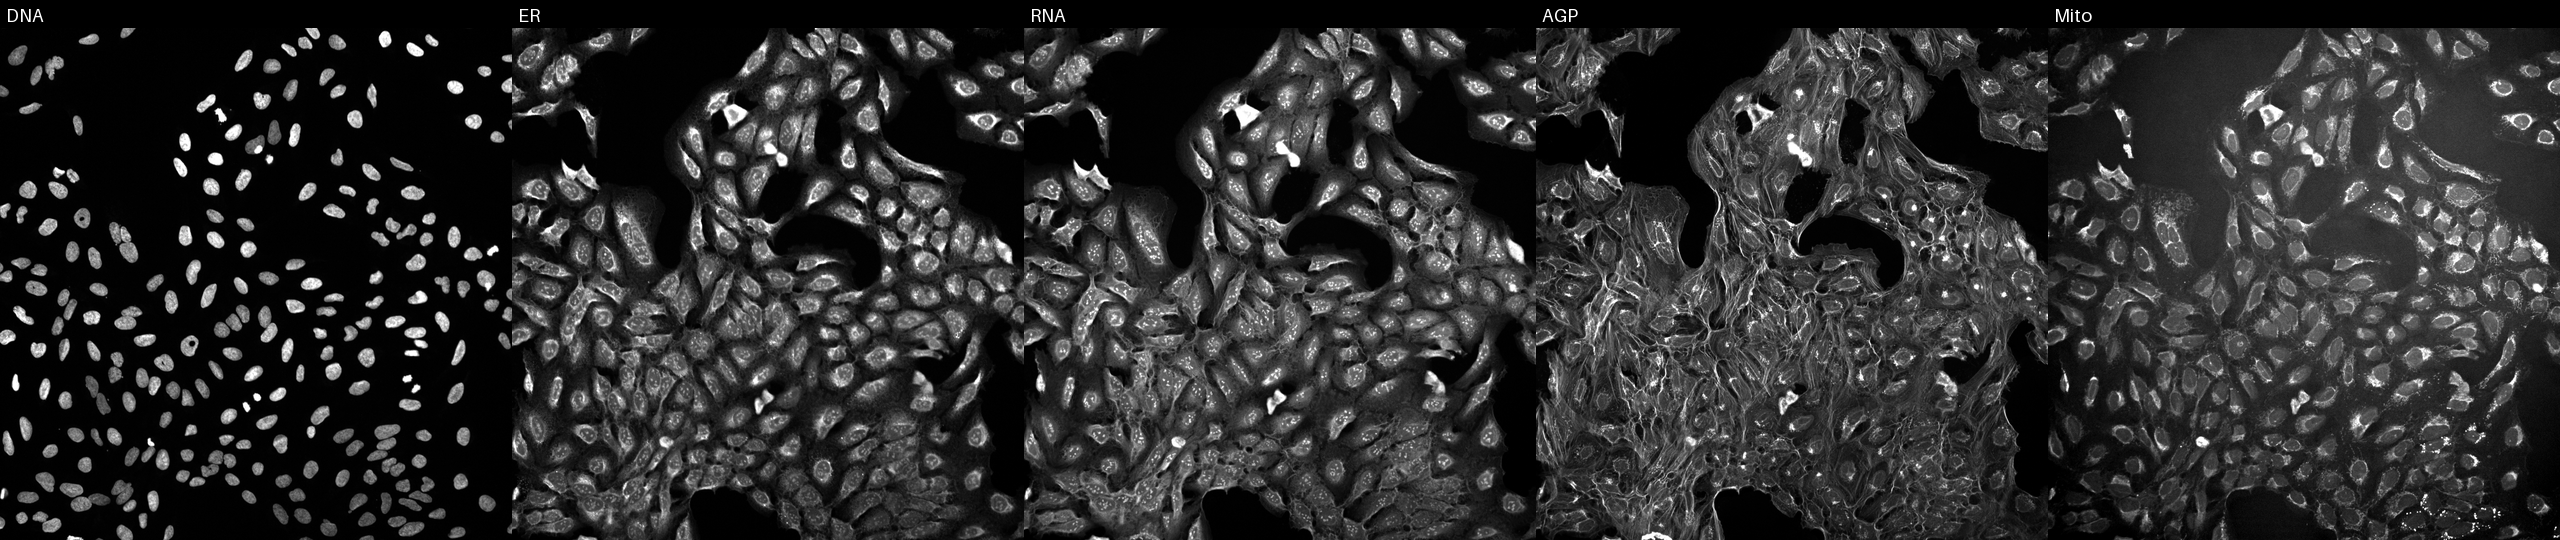
This image strip shows the five Cell Painting channels for a single field of U2OS cells exposed to a small-molecule compound (InChIKey ISHRKXOYWJVGFR-UHFFFAOYSA-N) [SMILES: COC(=O)Nc1ccc(S(=O)(=O)N2CC(n3nccn3)C2)cc1] (JUMP id JCP2022_037103). The five panels, left to right, show Hoechst 33342, concanavalin A, SYTO 14, phalloidin and WGA, MitoTracker.